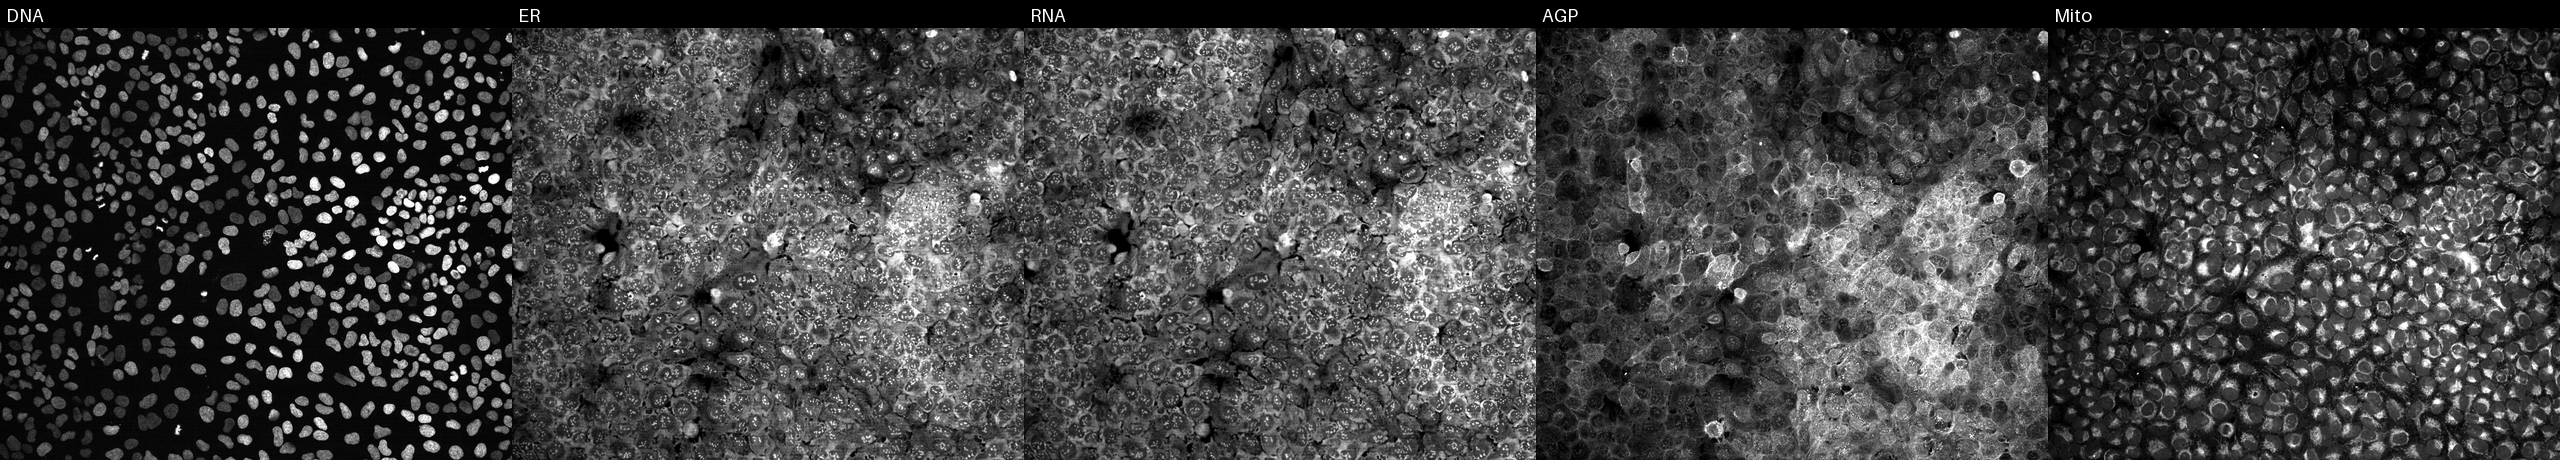
High-content fluorescence microscopy (Cell Painting). Cell line: U2OS. Perturbation: with no CRISPR guide (negative control) (JUMP id JCP2022_800001). From left to right: DNA (nuclei); ER (endoplasmic reticulum); RNA (nucleoli and cytoplasmic RNA); AGP (actin cytoskeleton, Golgi, and plasma membrane); Mito (mitochondria).